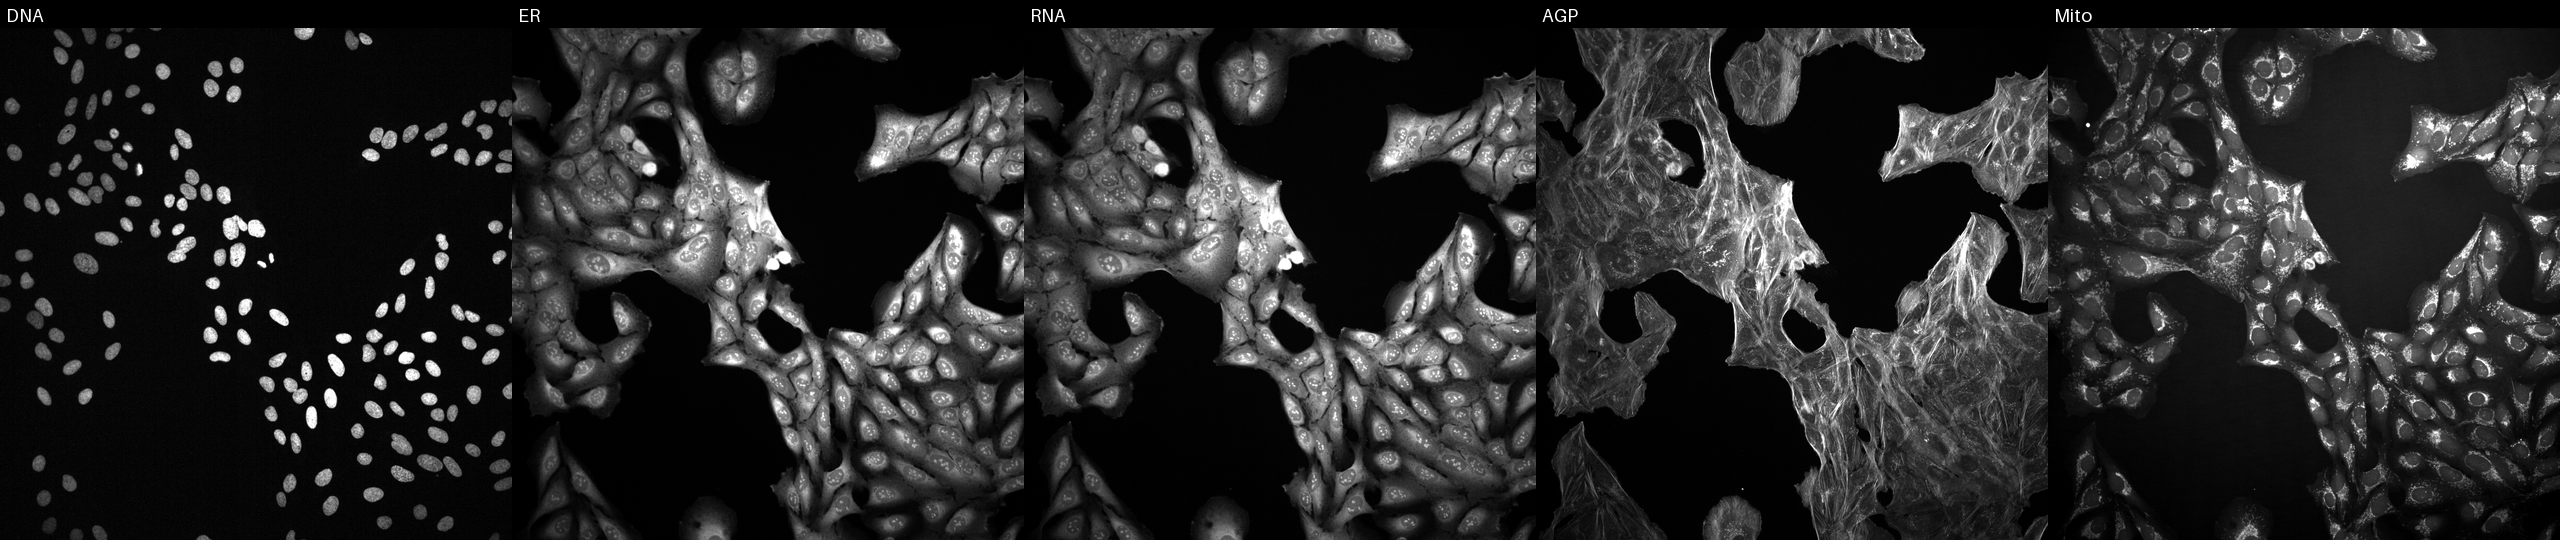
Channels (left→right): DNA (nuclei); ER (endoplasmic reticulum); RNA (nucleoli and cytoplasmic RNA); AGP (actin cytoskeleton, Golgi, and plasma membrane); Mito (mitochondria). U2OS osteosarcoma cells perturbed with a small-molecule compound (InChIKey SHZKQBHERIJWAO-UHFFFAOYSA-N) (JUMP id JCP2022_083372). Cell Painting assay, JUMP-CP dataset.